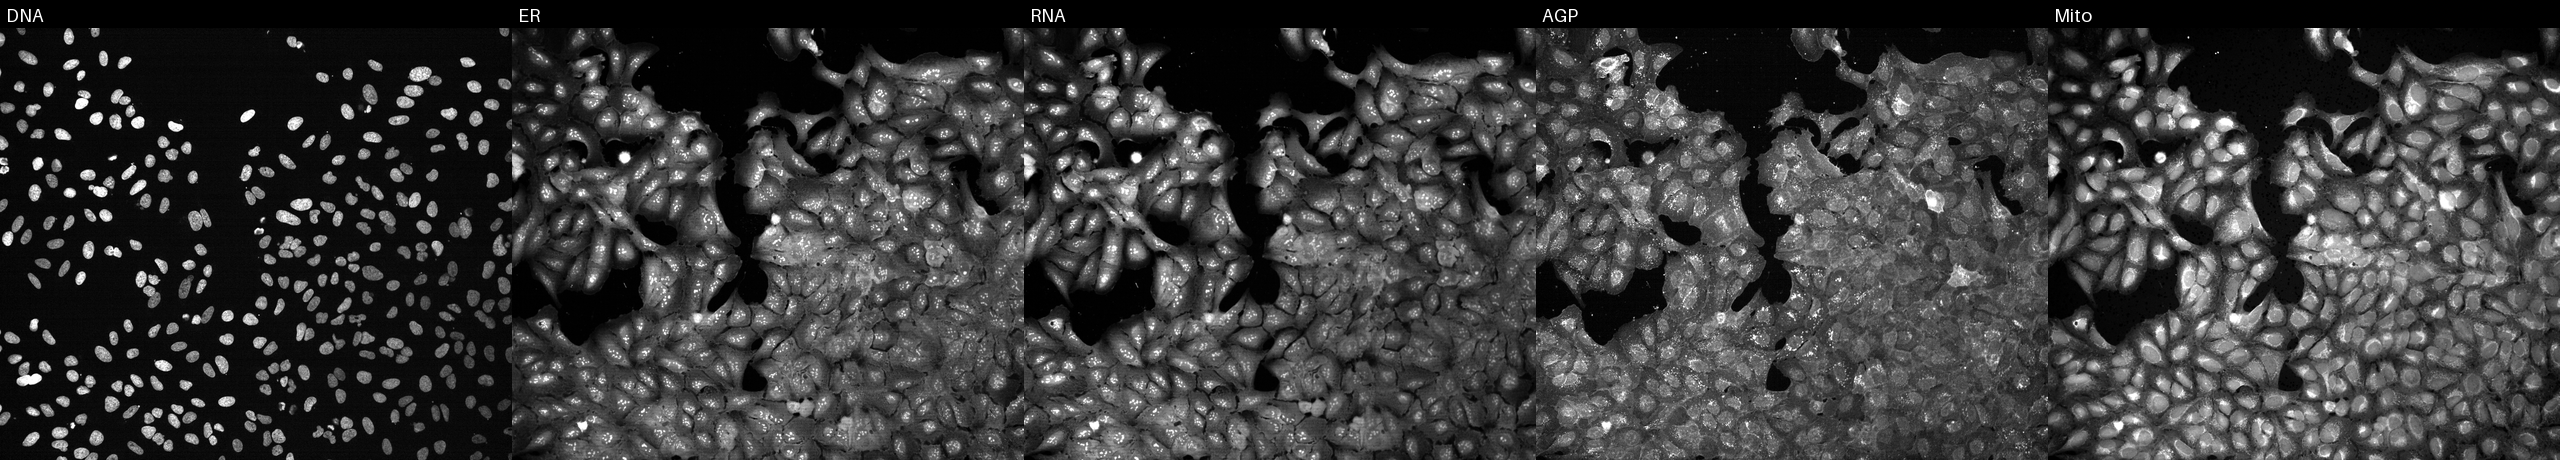
High-content fluorescence microscopy (Cell Painting). Cell line: U2OS. Perturbation: with GALT knocked out by CRISPR (JUMP id JCP2022_802605). The five panels, left to right, show DNA (nuclei); ER (endoplasmic reticulum); RNA (nucleoli and cytoplasmic RNA); AGP (actin cytoskeleton, Golgi, and plasma membrane); Mito (mitochondria).